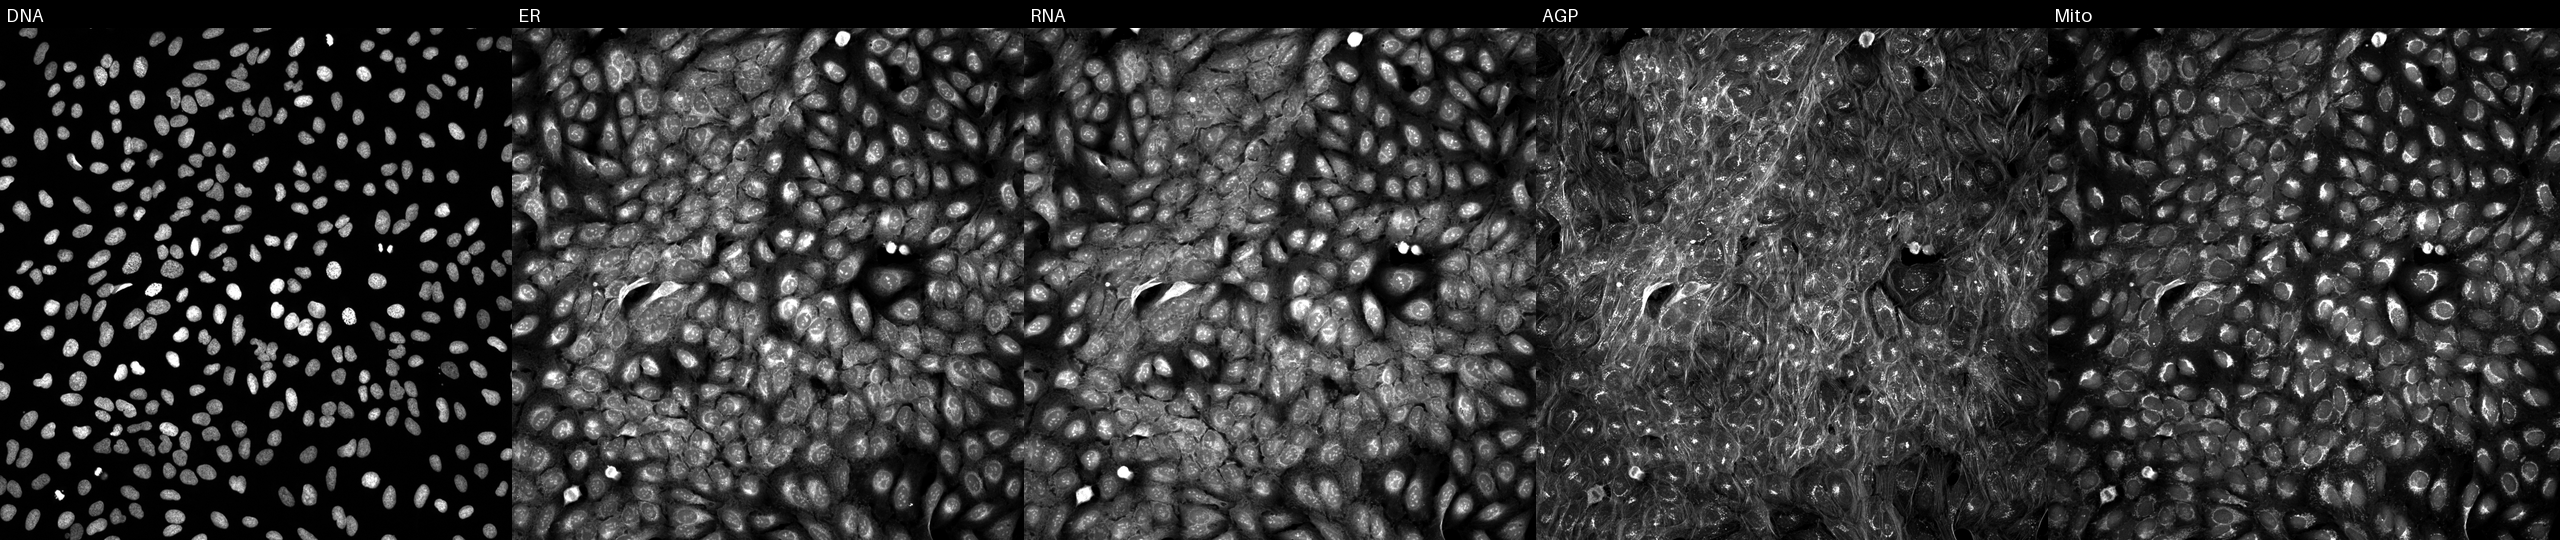
JUMP Cell Painting — TARGET2 plate. U2OS cells treated with a small-molecule compound [SMILES: OCC1OC(n2cnc3c(=NC4CCCC4)[nH]cnc32)C(O)C1O]. The five panels, left to right, show Hoechst 33342, concanavalin A, SYTO 14, phalloidin and WGA, MitoTracker.